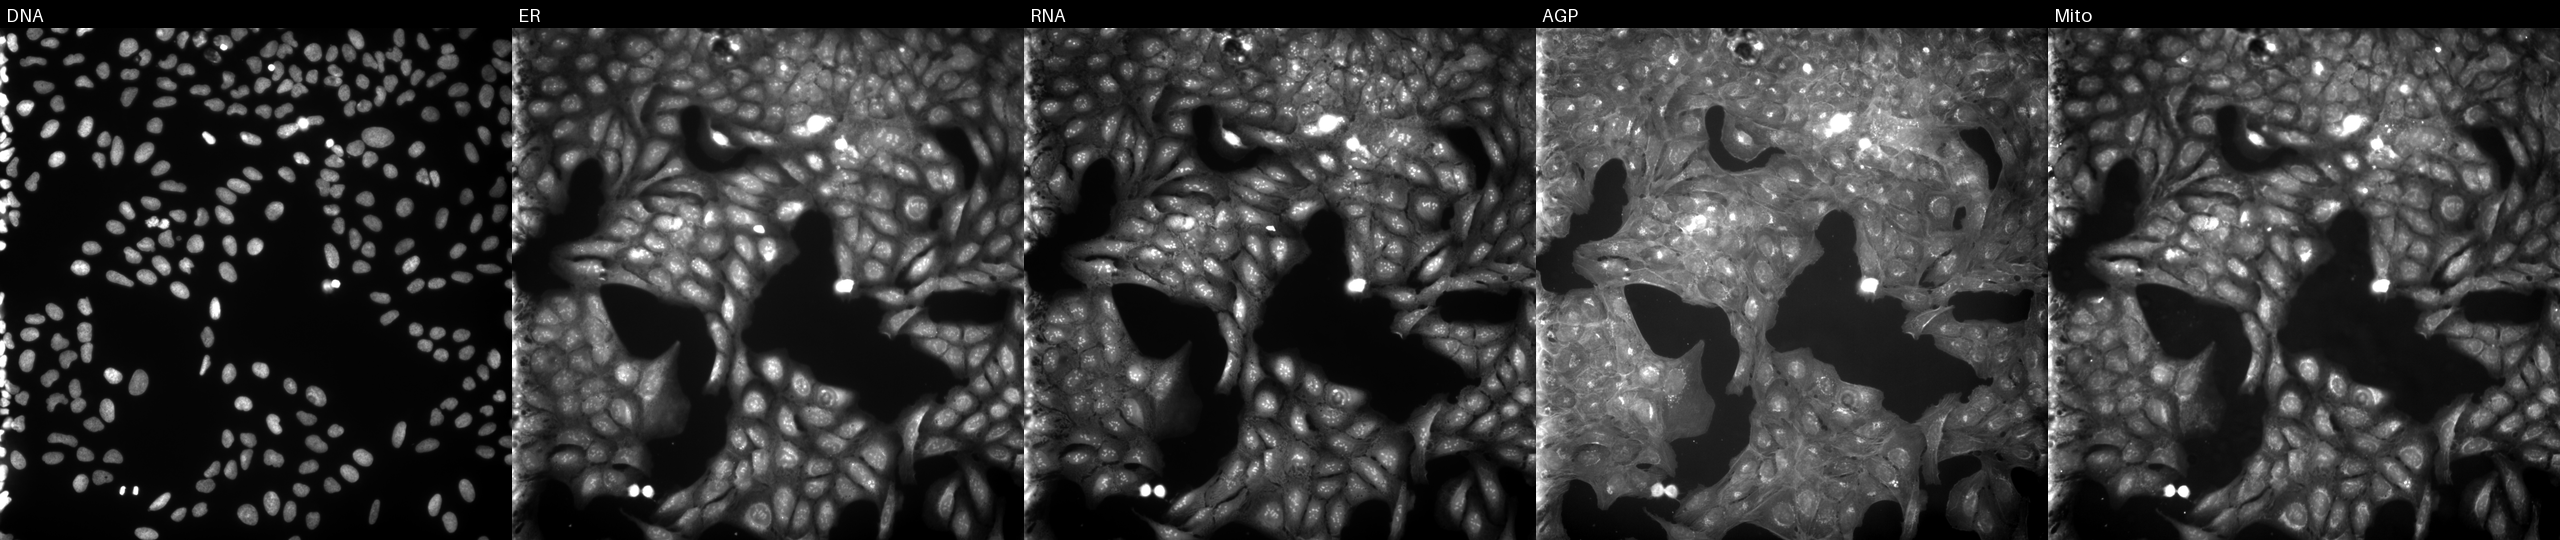
High-content fluorescence microscopy (Cell Painting). Cell line: U2OS. Perturbation: treated with a small-molecule compound (InChIKey GYOLVNPBJDBDJD-UHFFFAOYSA-N). The five panels, left to right, show Hoechst 33342, concanavalin A, SYTO 14, phalloidin and WGA, MitoTracker.